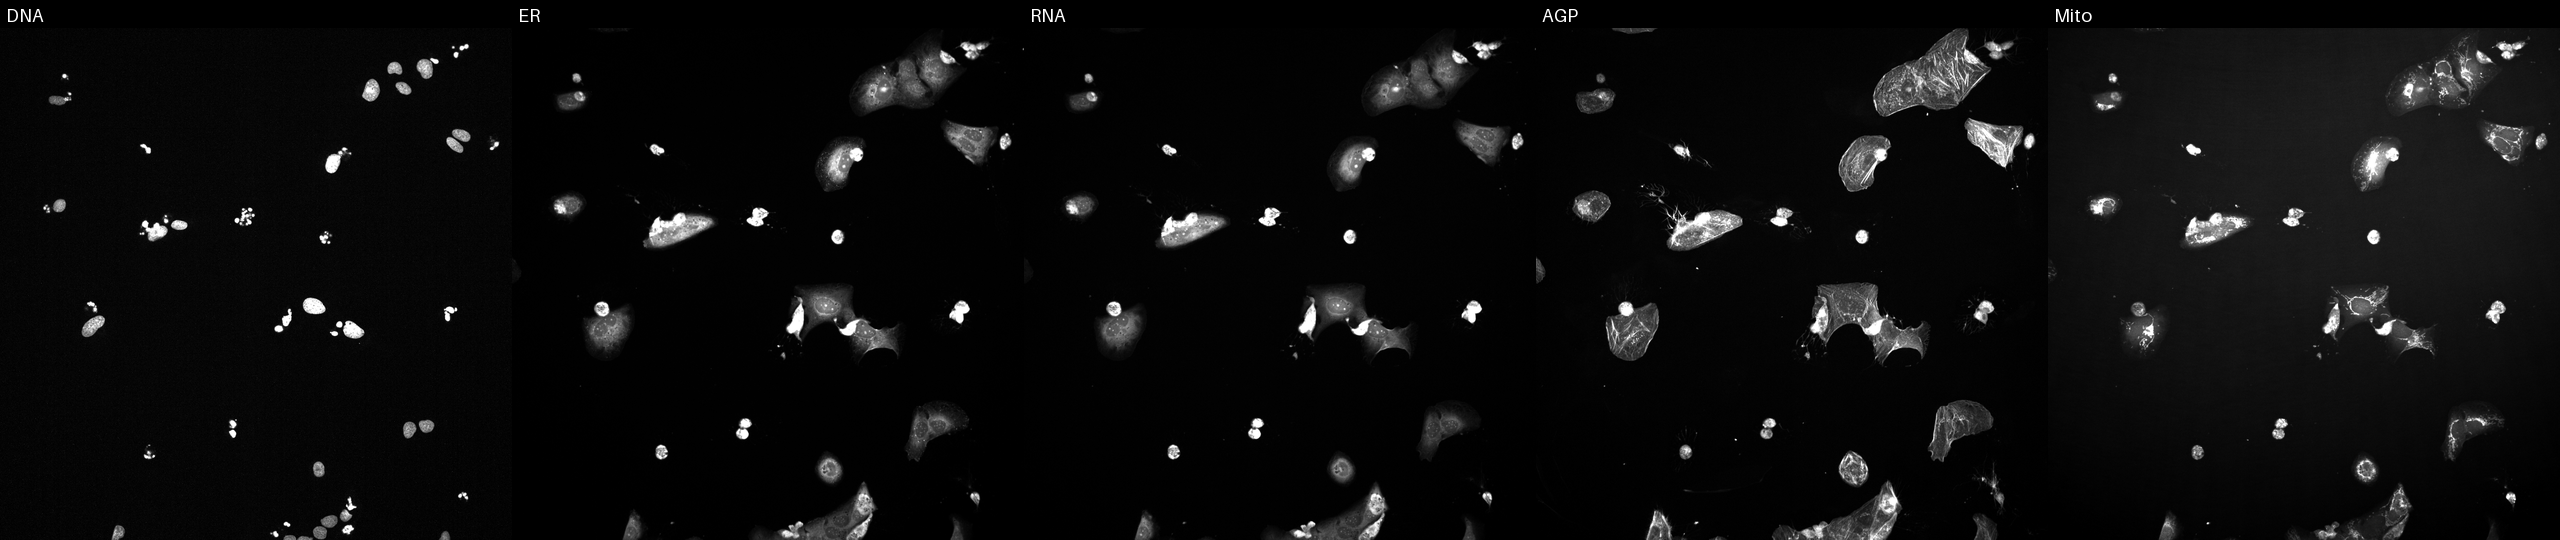
Channels (left→right): DNA (nuclei); ER (endoplasmic reticulum); RNA (nucleoli and cytoplasmic RNA); AGP (actin cytoskeleton, Golgi, and plasma membrane); Mito (mitochondria). U2OS osteosarcoma cells exposed to a small-molecule compound. Cell Painting assay, JUMP-CP dataset.